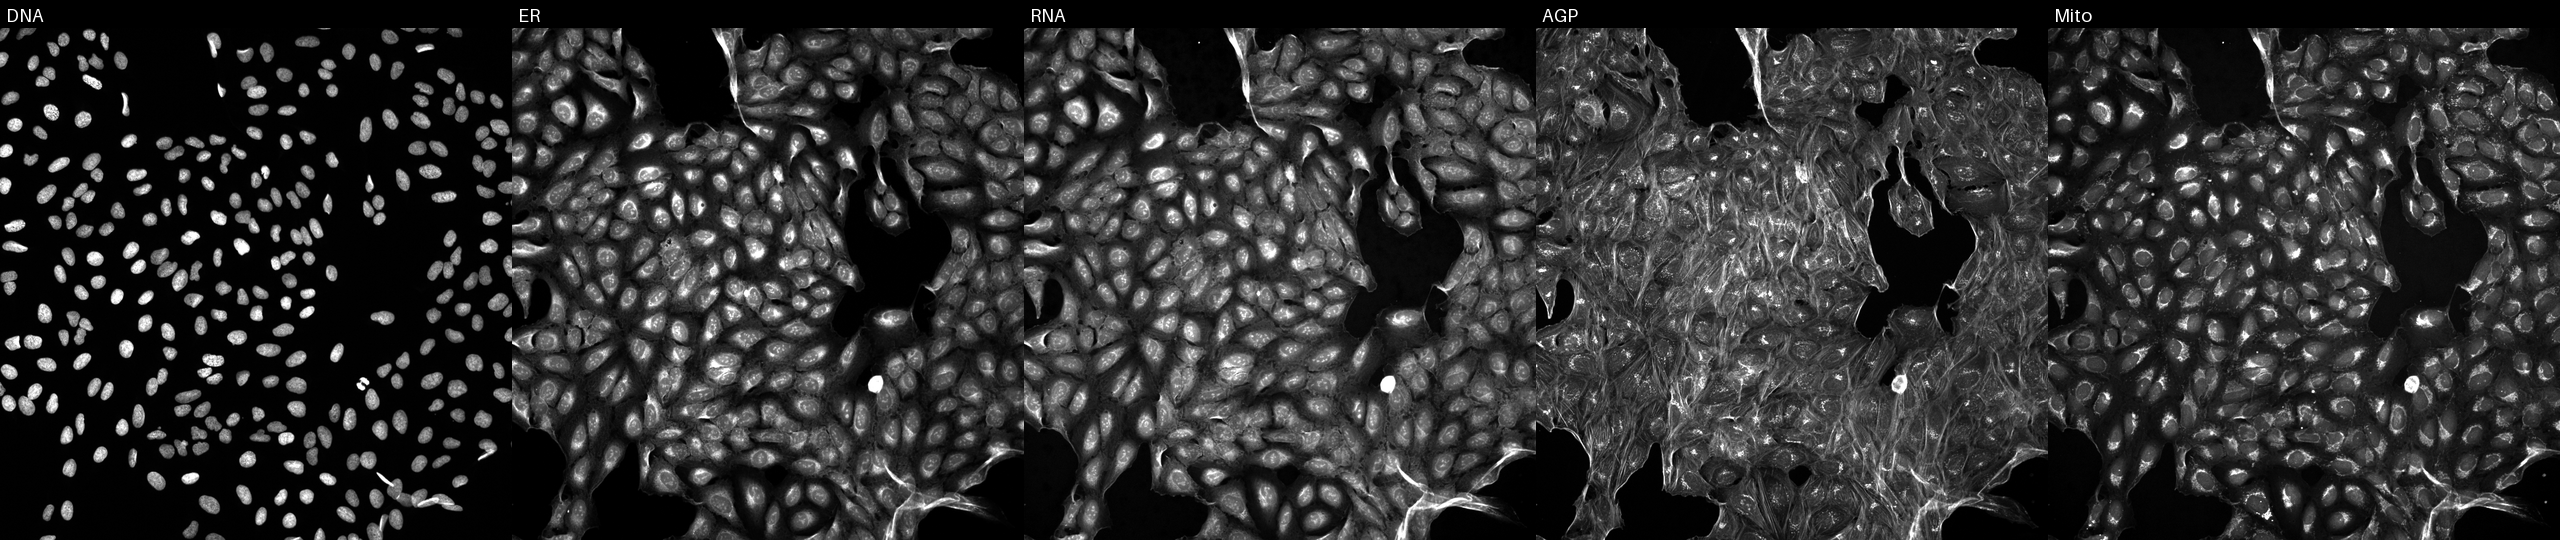
JUMP Cell Painting — TARGET2 plate. U2OS cells exposed to DMSO alone as a negative control. From left to right: Hoechst 33342, concanavalin A, SYTO 14, phalloidin and WGA, MitoTracker. Source 5, plate ACPJUM032, well D03.